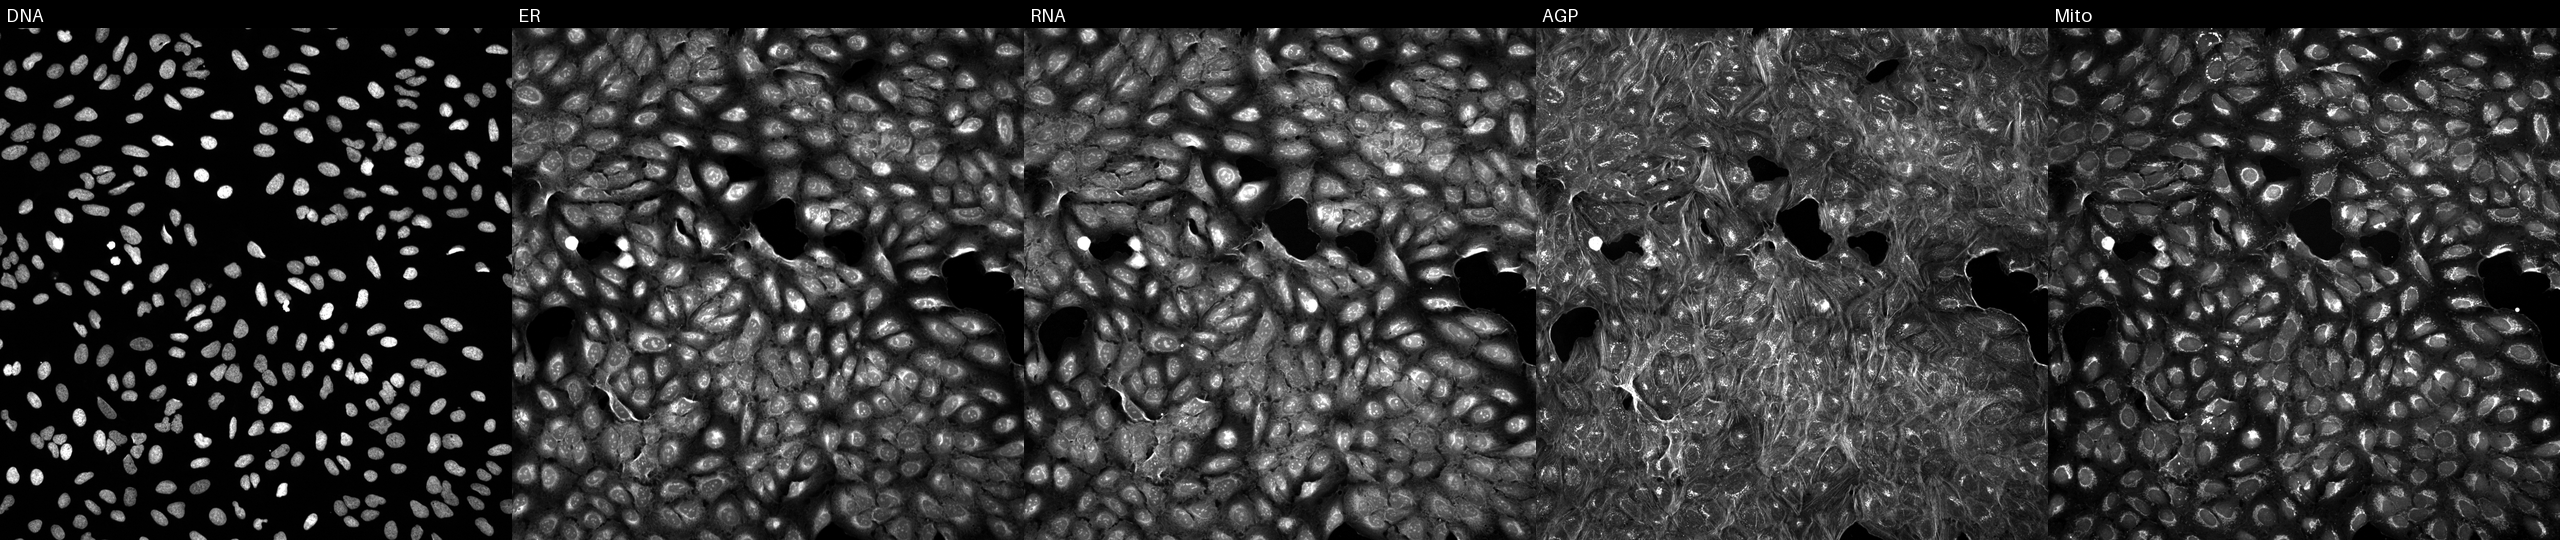
High-content fluorescence microscopy (Cell Painting). Cell line: U2OS. Perturbation: perturbed with a small-molecule compound. Panels show, left to right, Hoechst 33342, concanavalin A, SYTO 14, phalloidin and WGA, MitoTracker. Source 5, plate ACPJUM032, well N08.